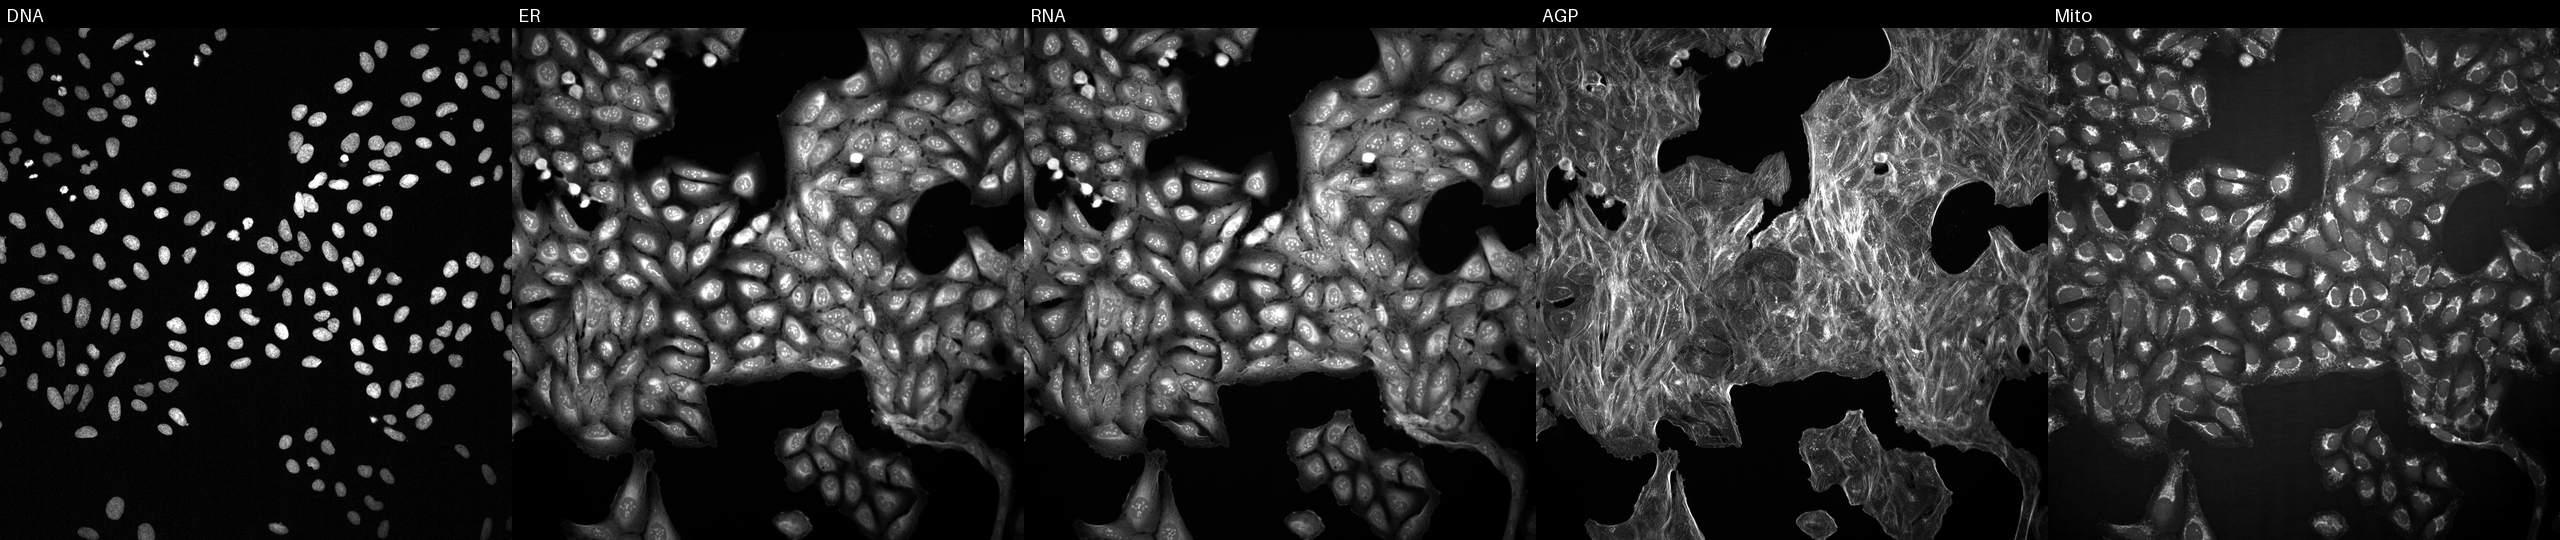
JUMP Cell Painting — COMPOUND plate. U2OS cells with an unidentified perturbation (not annotated in JUMP metadata). Channels (left→right): DNA, ER, RNA, AGP, and Mito. Source 2, plate 1053601763, well H18.